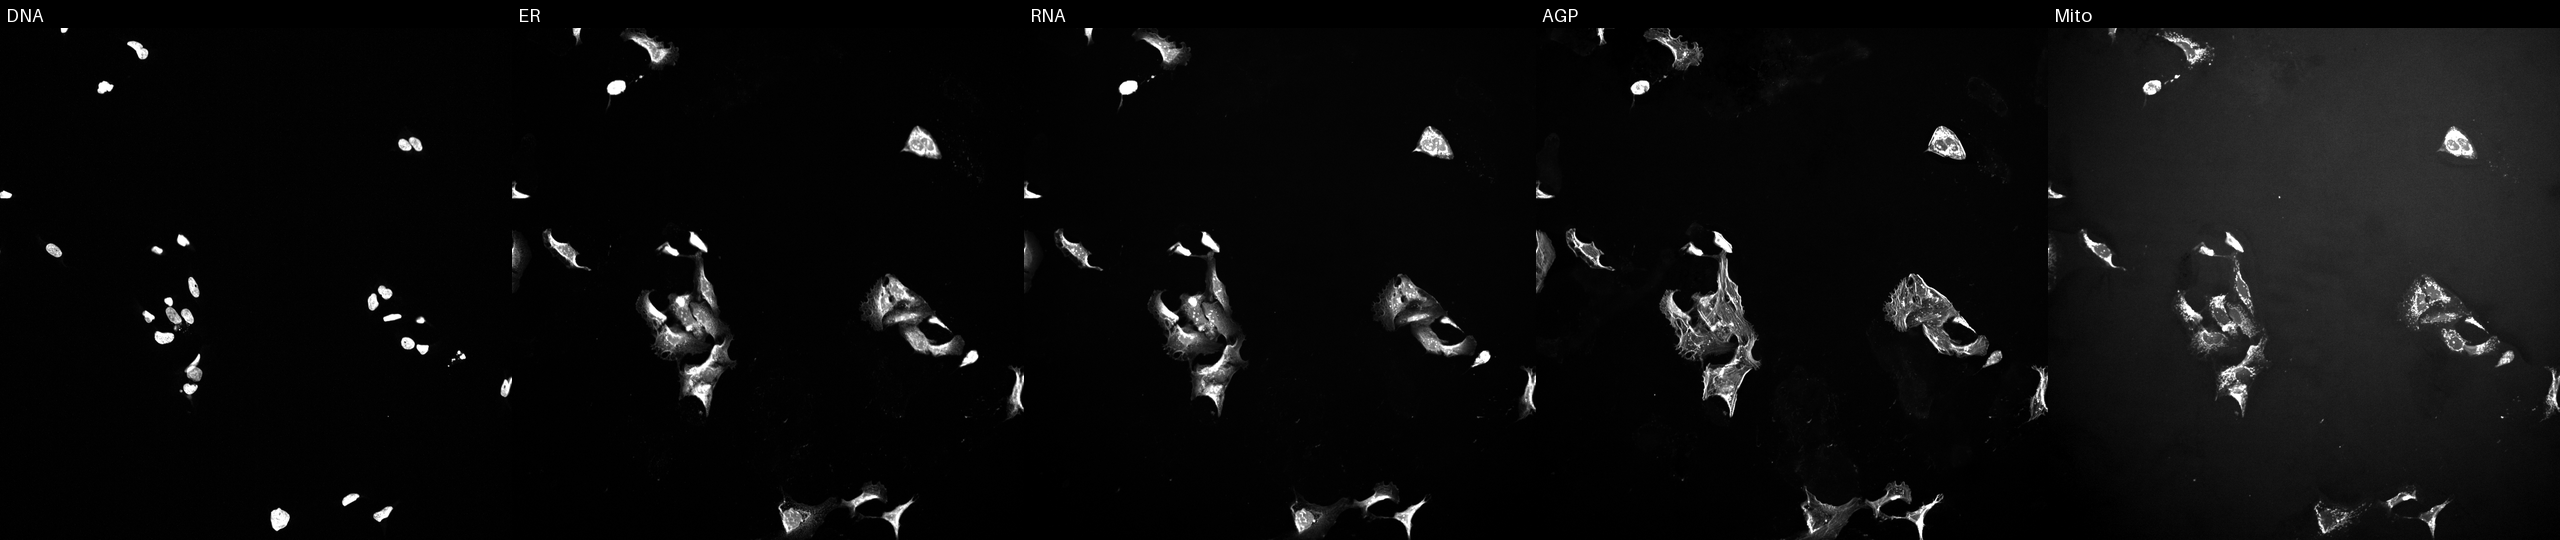
High-content fluorescence microscopy (Cell Painting). Cell line: U2OS. Perturbation: exposed to a small-molecule compound (JUMP id JCP2022_068713). The five panels, left to right, show DNA (nuclei); ER (endoplasmic reticulum); RNA (nucleoli and cytoplasmic RNA); AGP (actin cytoskeleton, Golgi, and plasma membrane); Mito (mitochondria).